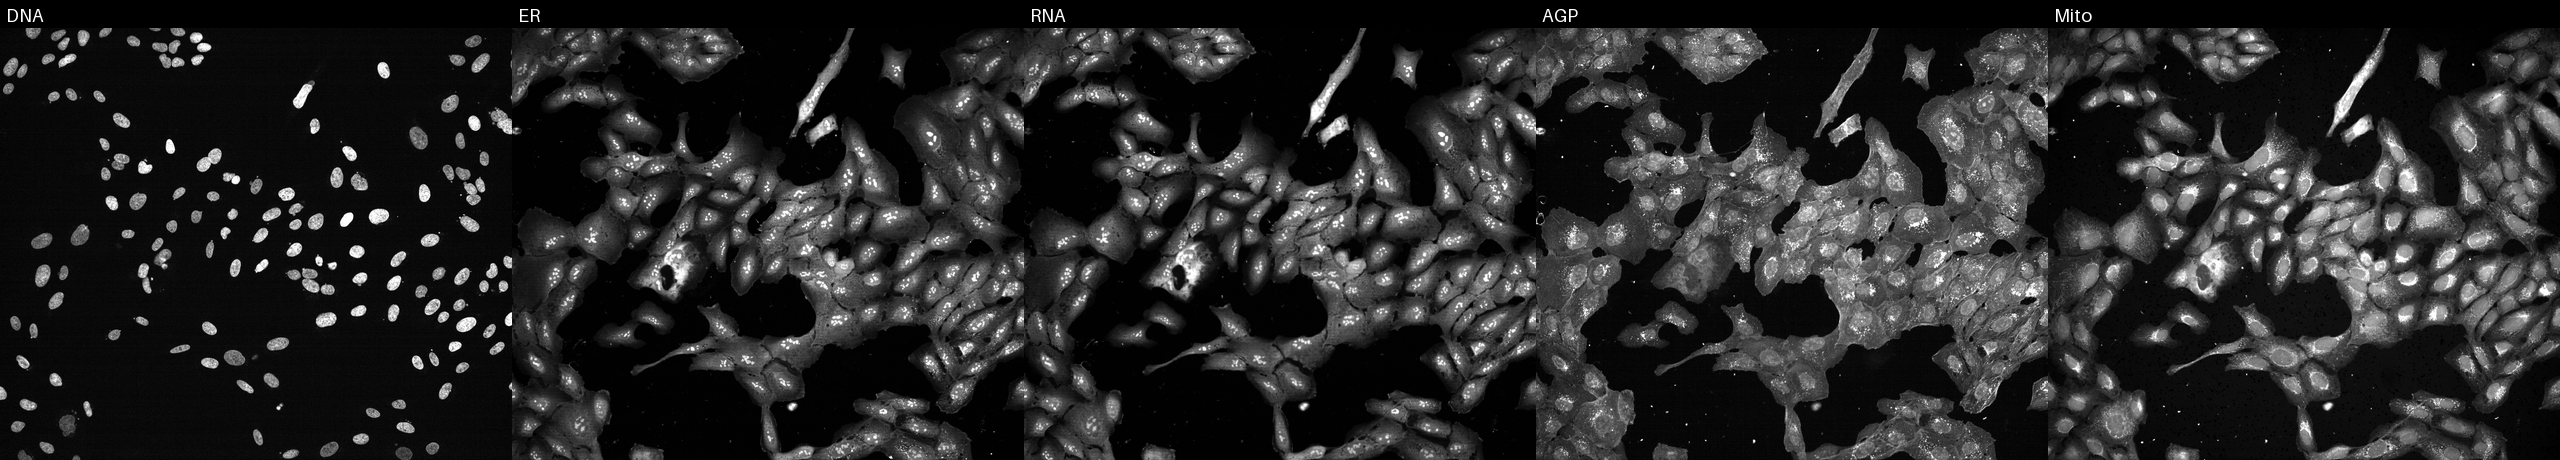
The five panels, left to right, show DNA, ER, RNA, AGP, and Mito. U2OS osteosarcoma cells with TDO2 knocked out by CRISPR. Cell Painting assay, JUMP-CP dataset. Source 13, plate CP-CC9-R1-02, well G04.